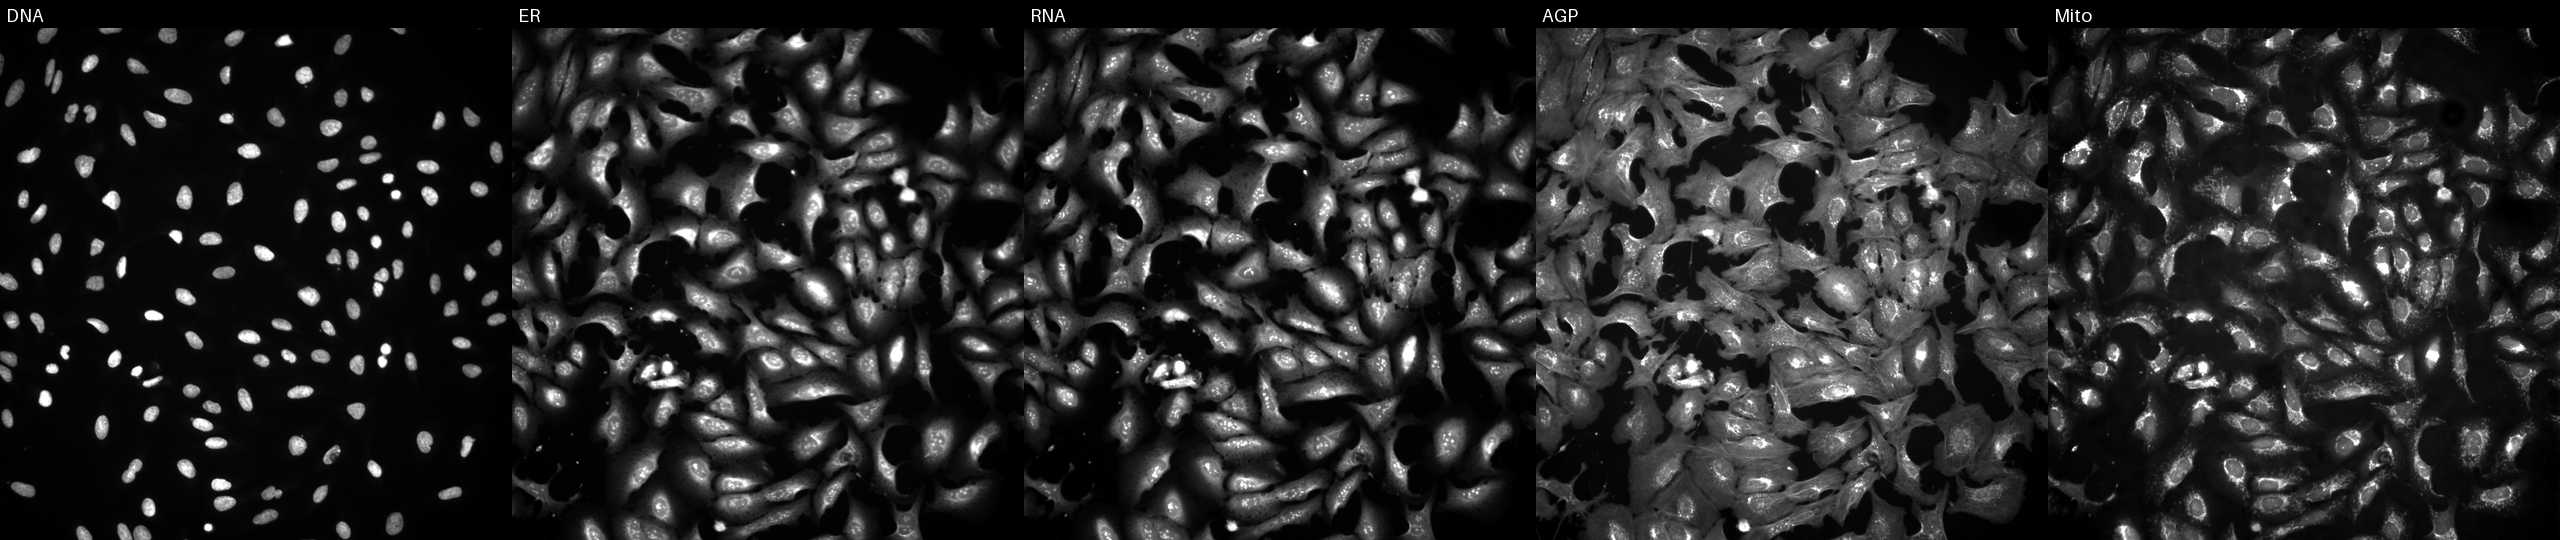
Channels (left→right): DNA, ER, RNA, AGP, and Mito. U2OS osteosarcoma cells with ULK4 overexpressed (ORF) (JUMP id JCP2022_914102). Cell Painting assay, JUMP-CP dataset.